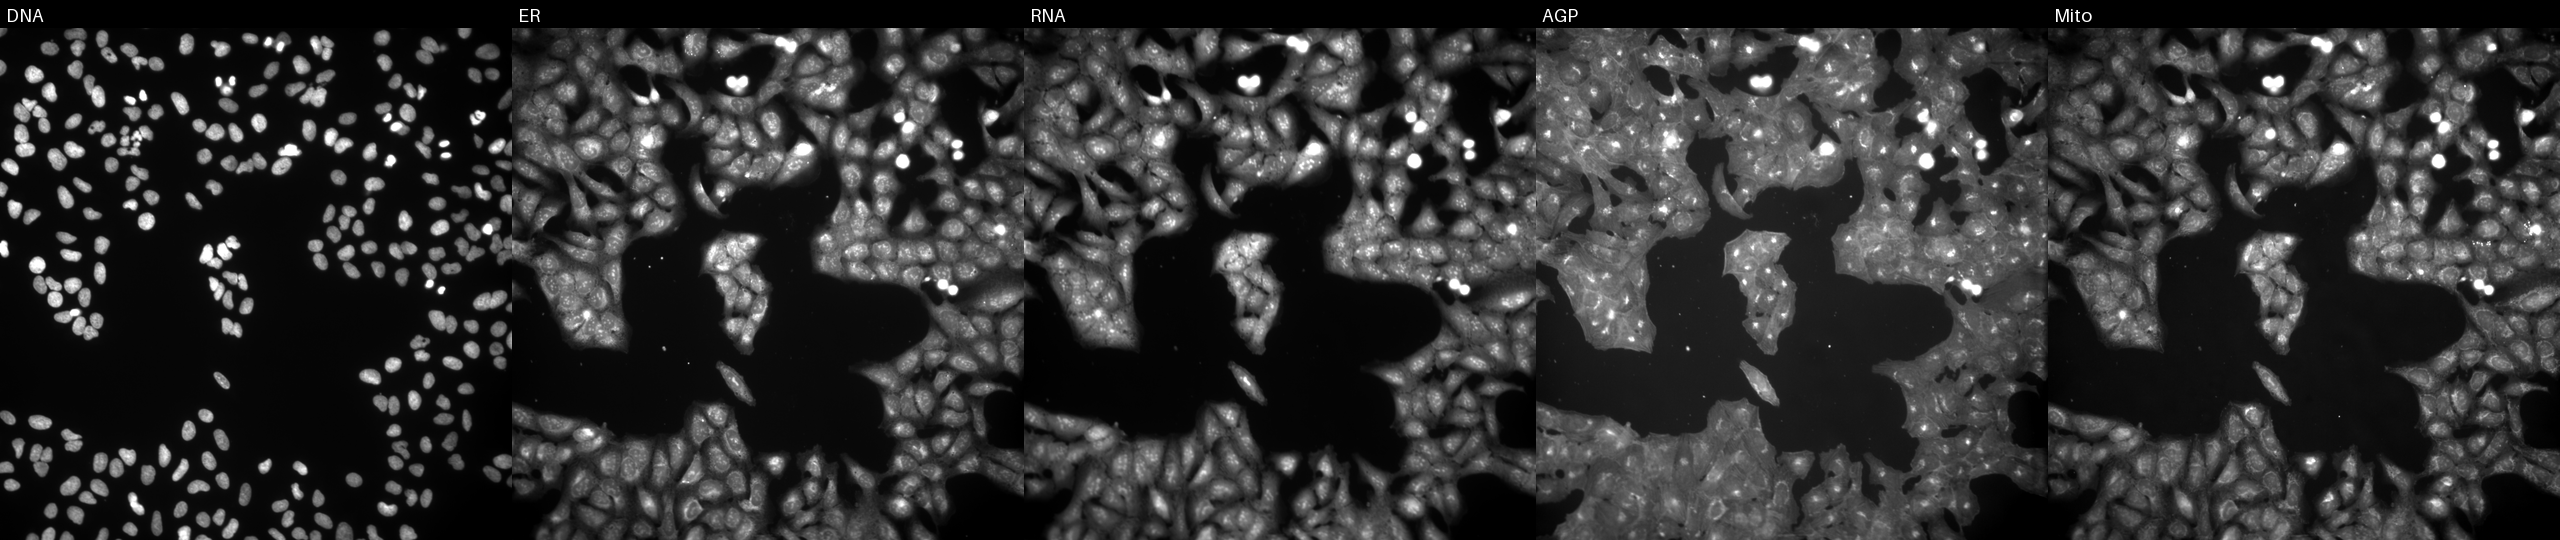
U2OS cells, Cell Painting assay, treated with NVS-PAK1-1 (positive-control compound) (JUMP id JCP2022_064022). From left to right: Hoechst 33342, concanavalin A, SYTO 14, phalloidin and WGA, MitoTracker. Each panel is percentile-stretched 16-bit fluorescence.